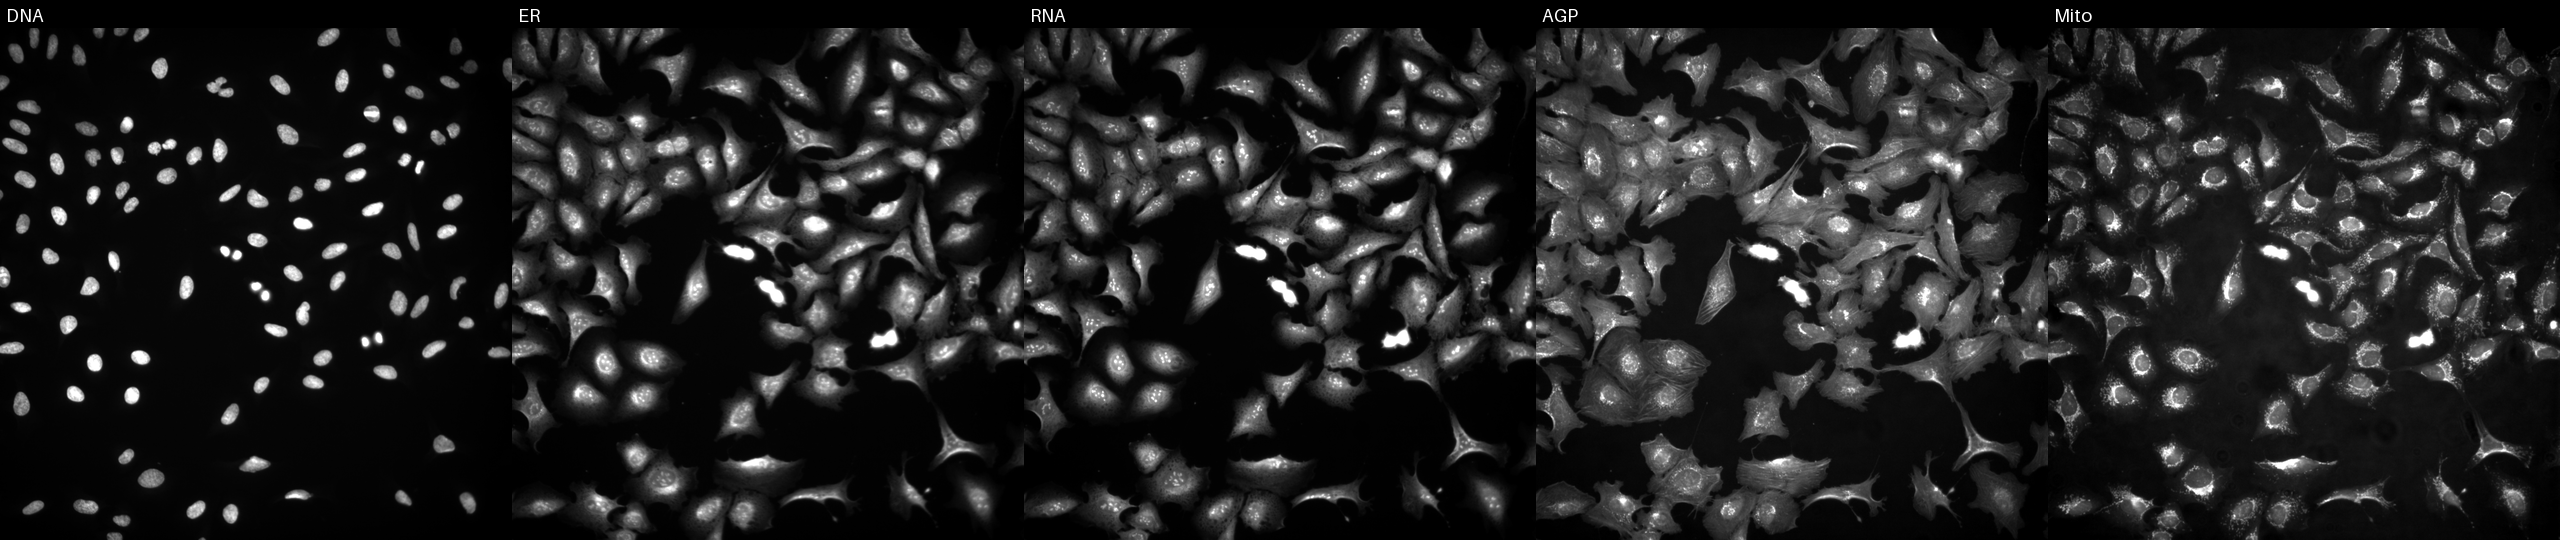
Five-channel Cell Painting image of U2OS cells transduced with an ORF construct for C19orf33 (JUMP id JCP2022_911605). Panels show, left to right, DNA (nuclei); ER (endoplasmic reticulum); RNA (nucleoli and cytoplasmic RNA); AGP (actin cytoskeleton, Golgi, and plasma membrane); Mito (mitochondria). Source 4, plate BR00124787, well O14.